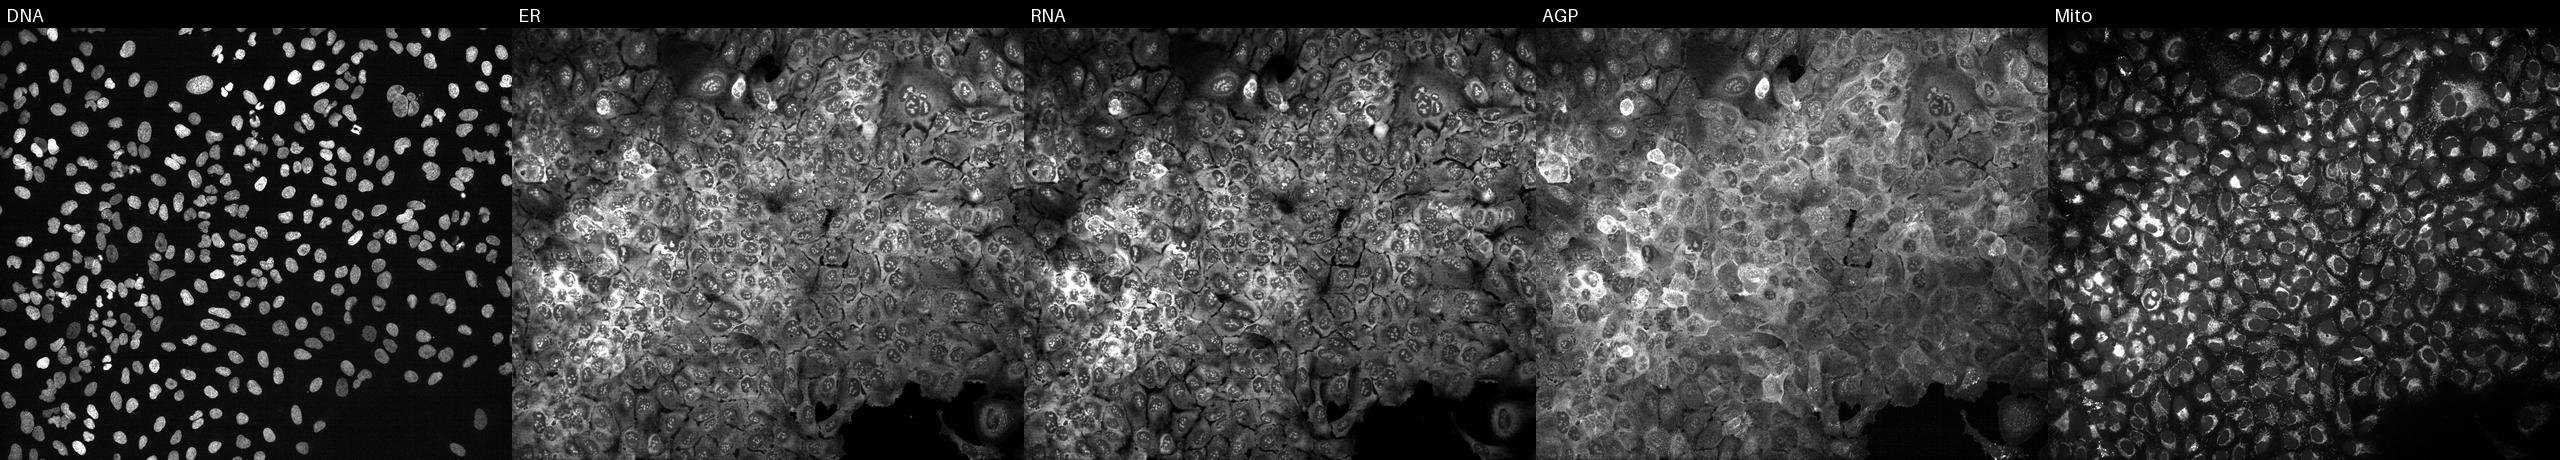
Five-channel Cell Painting image of U2OS cells following CRISPR knockout of VLDLR. The five panels, left to right, show DNA (nuclei); ER (endoplasmic reticulum); RNA (nucleoli and cytoplasmic RNA); AGP (actin cytoskeleton, Golgi, and plasma membrane); Mito (mitochondria).